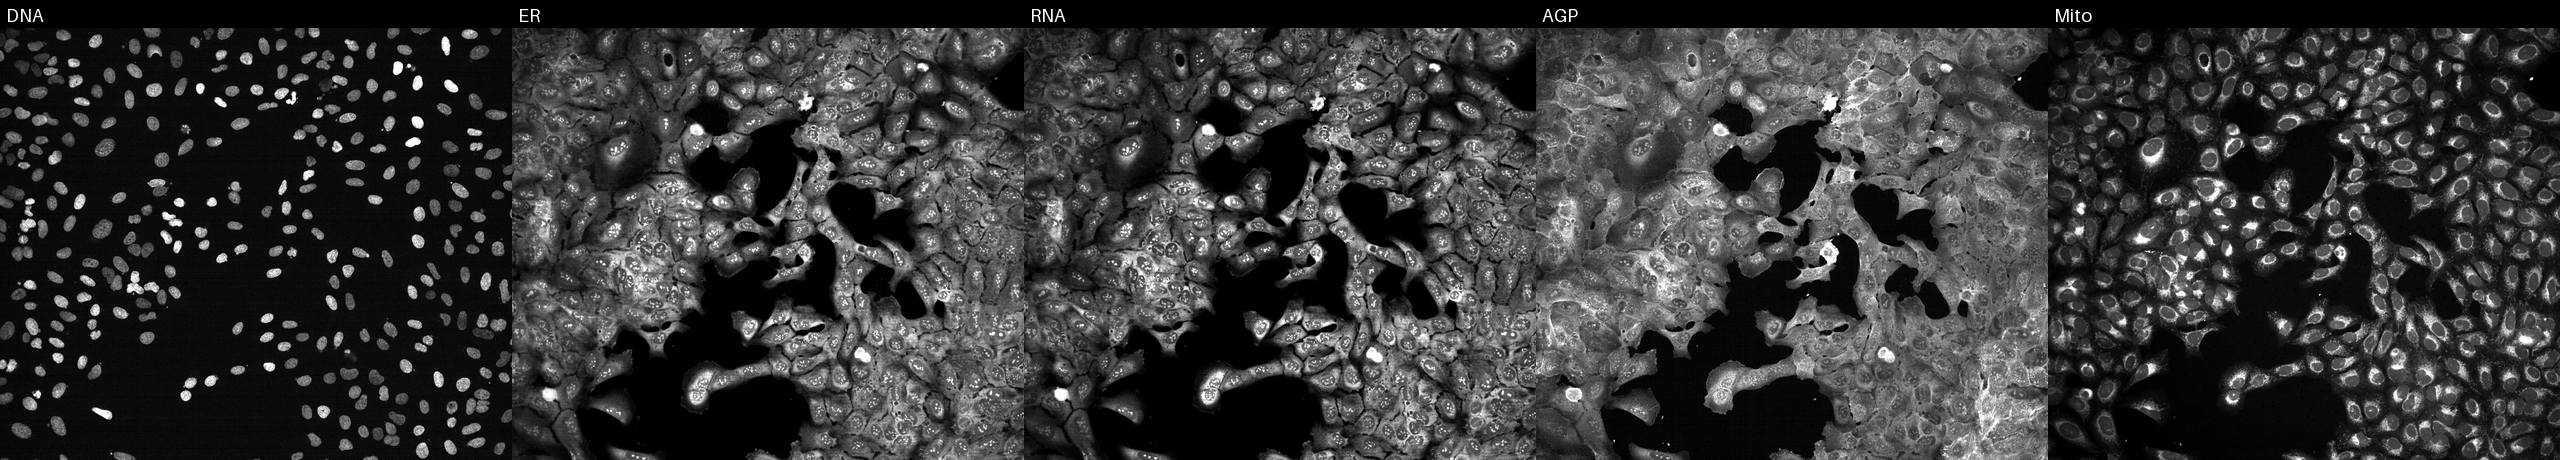
High-content fluorescence microscopy (Cell Painting). Cell line: U2OS. Perturbation: CRISPR-edited to disrupt PIGC. Channels (left→right): DNA (nuclei); ER (endoplasmic reticulum); RNA (nucleoli and cytoplasmic RNA); AGP (actin cytoskeleton, Golgi, and plasma membrane); Mito (mitochondria). Source 13, plate CP-CC9-R3-02, well B18.